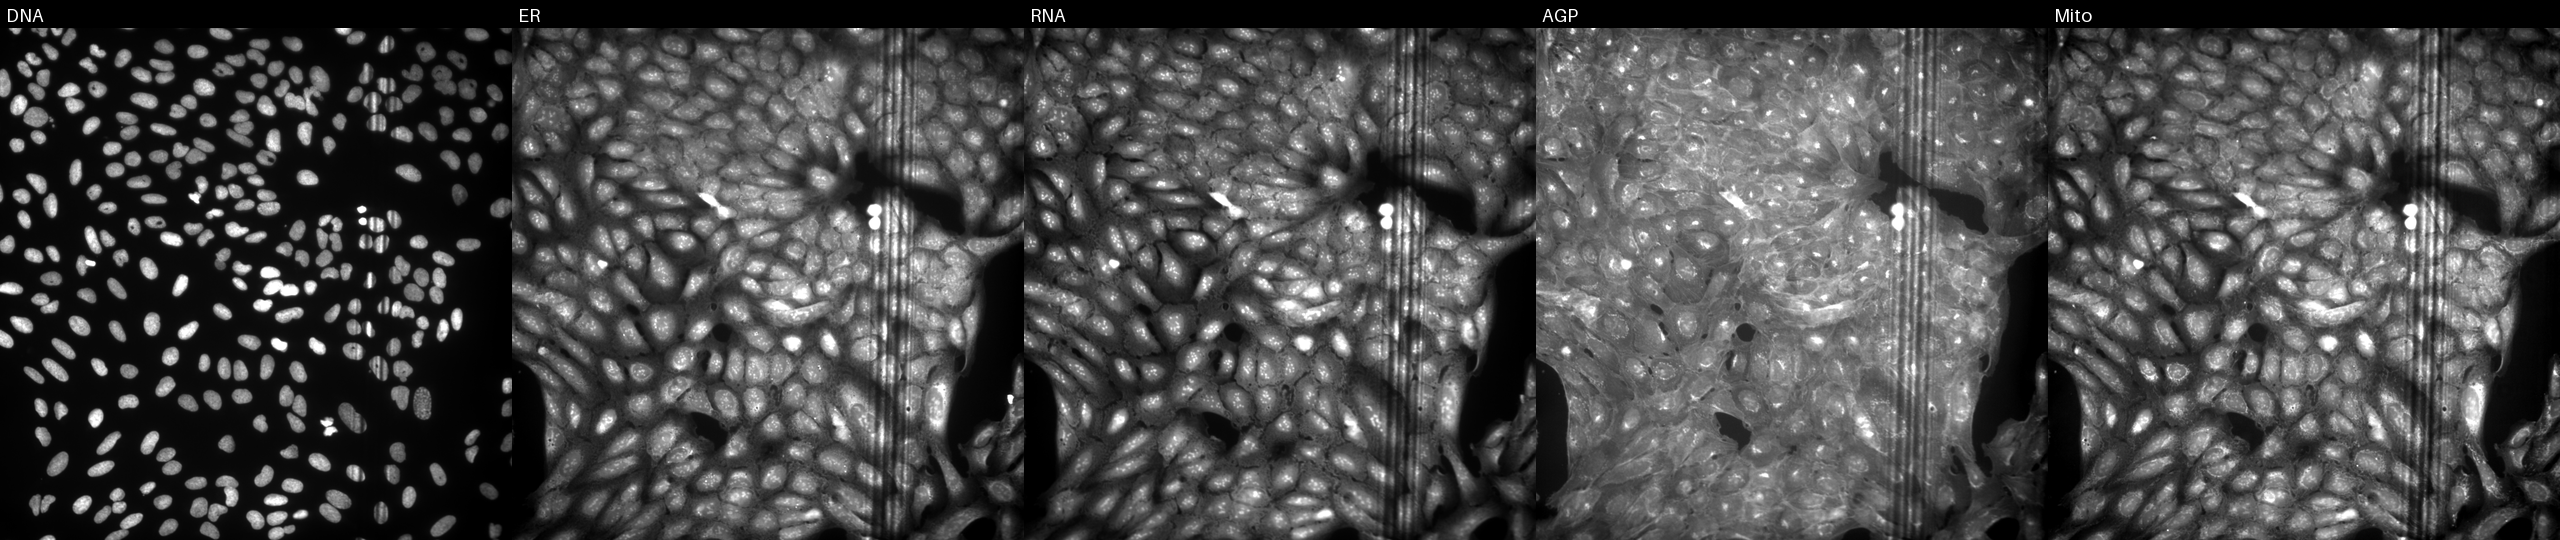
Panels show, left to right, DNA, ER, RNA, AGP, and Mito. U2OS osteosarcoma cells treated with a small-molecule compound (InChIKey OBJLQBPXGUSGFV-UHFFFAOYSA-N) [SMILES: CCC1=NN(C(=O)c2ccncc2)C(O)(c2ccc(Br)cc2)C1] (JUMP id JCP2022_062708). Cell Painting assay, JUMP-CP dataset. Source 9, plate GR00003381, well U32.